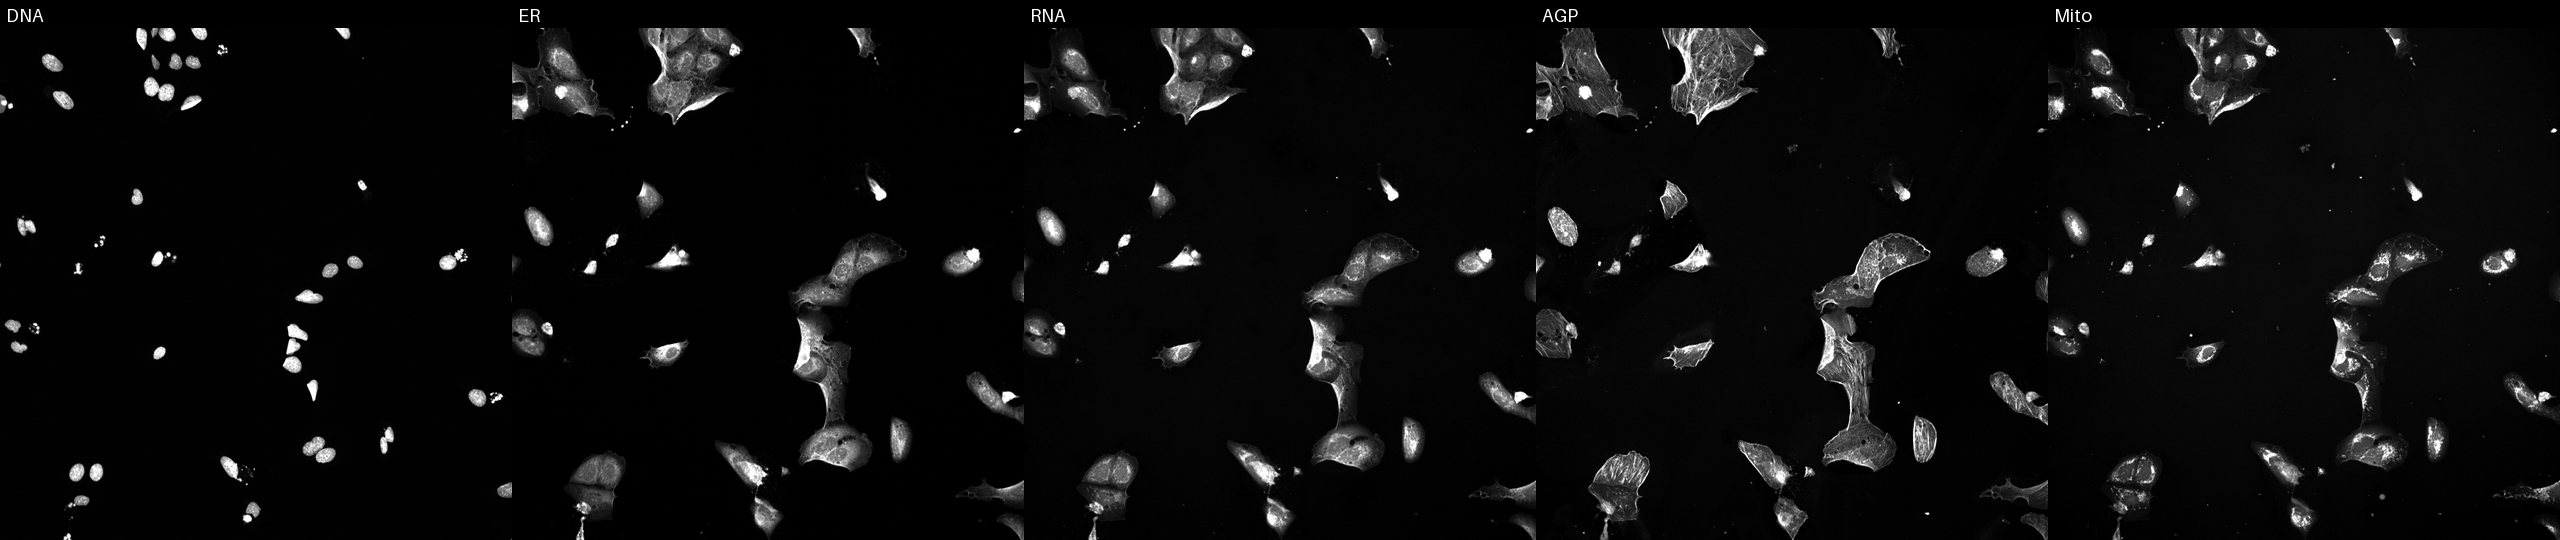
U2OS cells, Cell Painting assay, treated with a small-molecule compound (InChIKey HGMSUJCQIUFZBJ-UHFFFAOYSA-N) (JUMP id JCP2022_030049). The five panels, left to right, show DNA, ER, RNA, AGP, and Mito. Each panel is percentile-stretched 16-bit fluorescence.